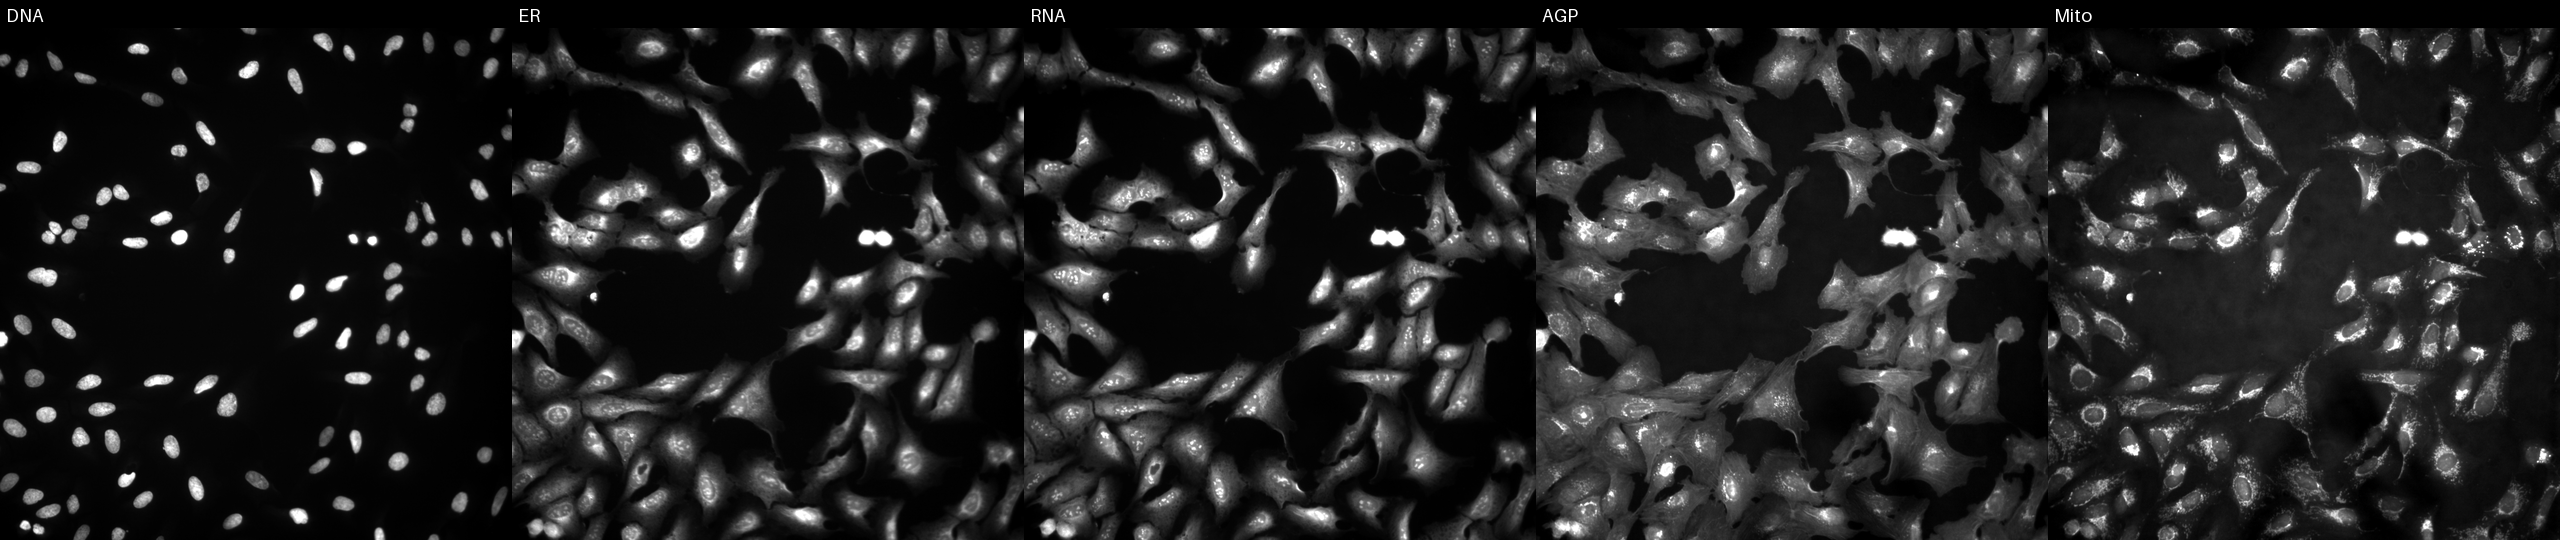
U2OS cells, Cell Painting assay, with FERMT3 overexpressed (ORF) (JUMP id JCP2022_908507). From left to right: DNA (nuclei); ER (endoplasmic reticulum); RNA (nucleoli and cytoplasmic RNA); AGP (actin cytoskeleton, Golgi, and plasma membrane); Mito (mitochondria). Each panel is percentile-stretched 16-bit fluorescence.